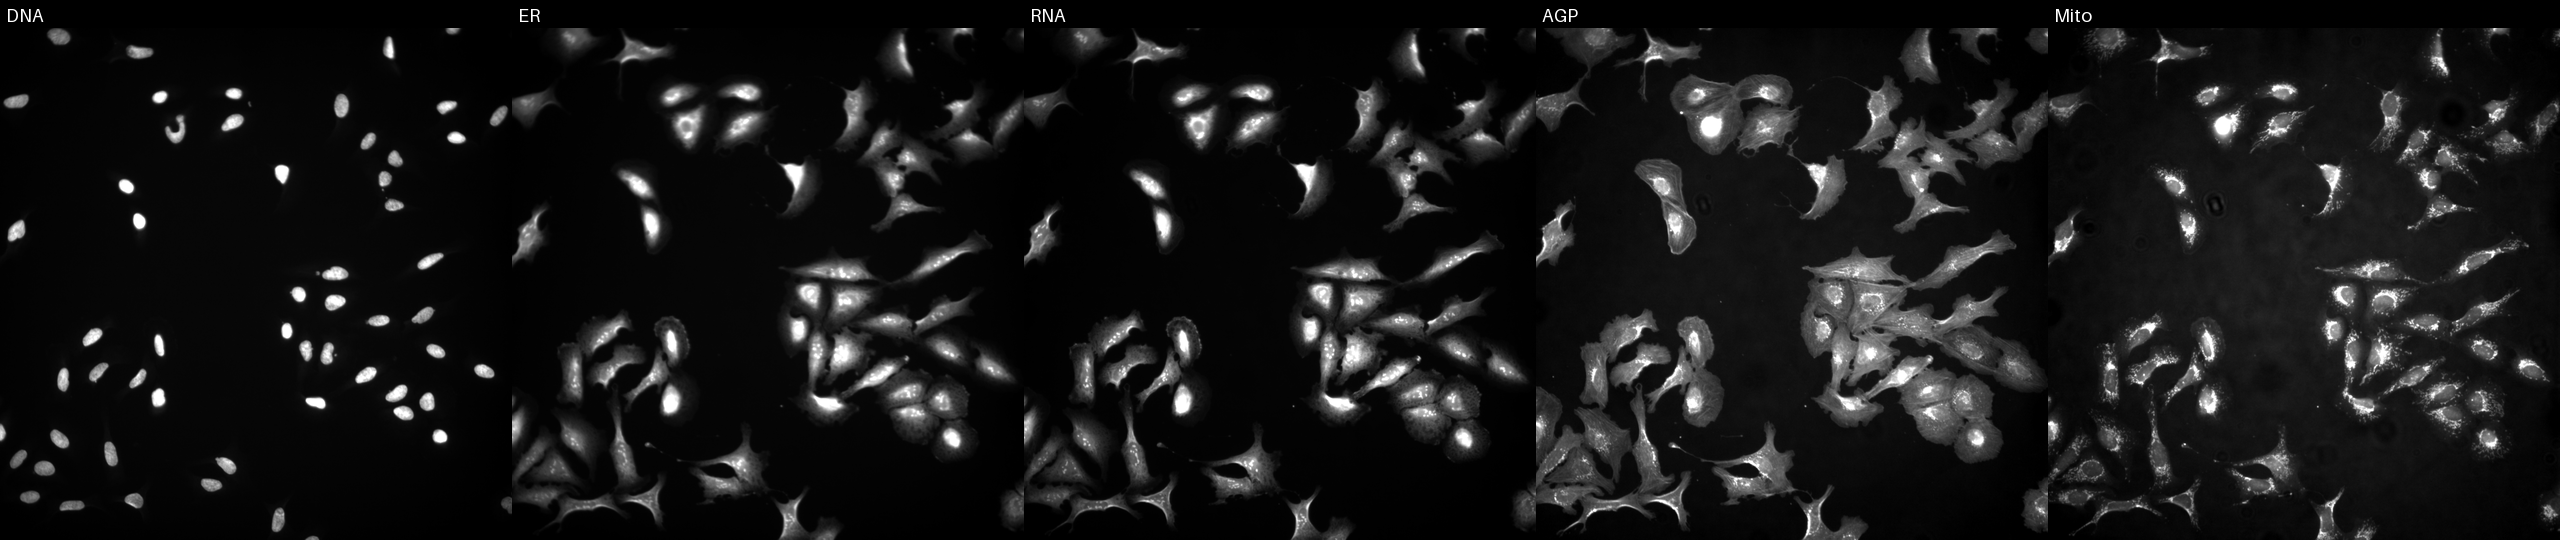
U2OS cells, Cell Painting assay, transduced with an ORF construct for NR1H3. From left to right: Hoechst 33342, concanavalin A, SYTO 14, phalloidin and WGA, MitoTracker. Each panel is percentile-stretched 16-bit fluorescence. Source 4, plate BR00117035, well C03.